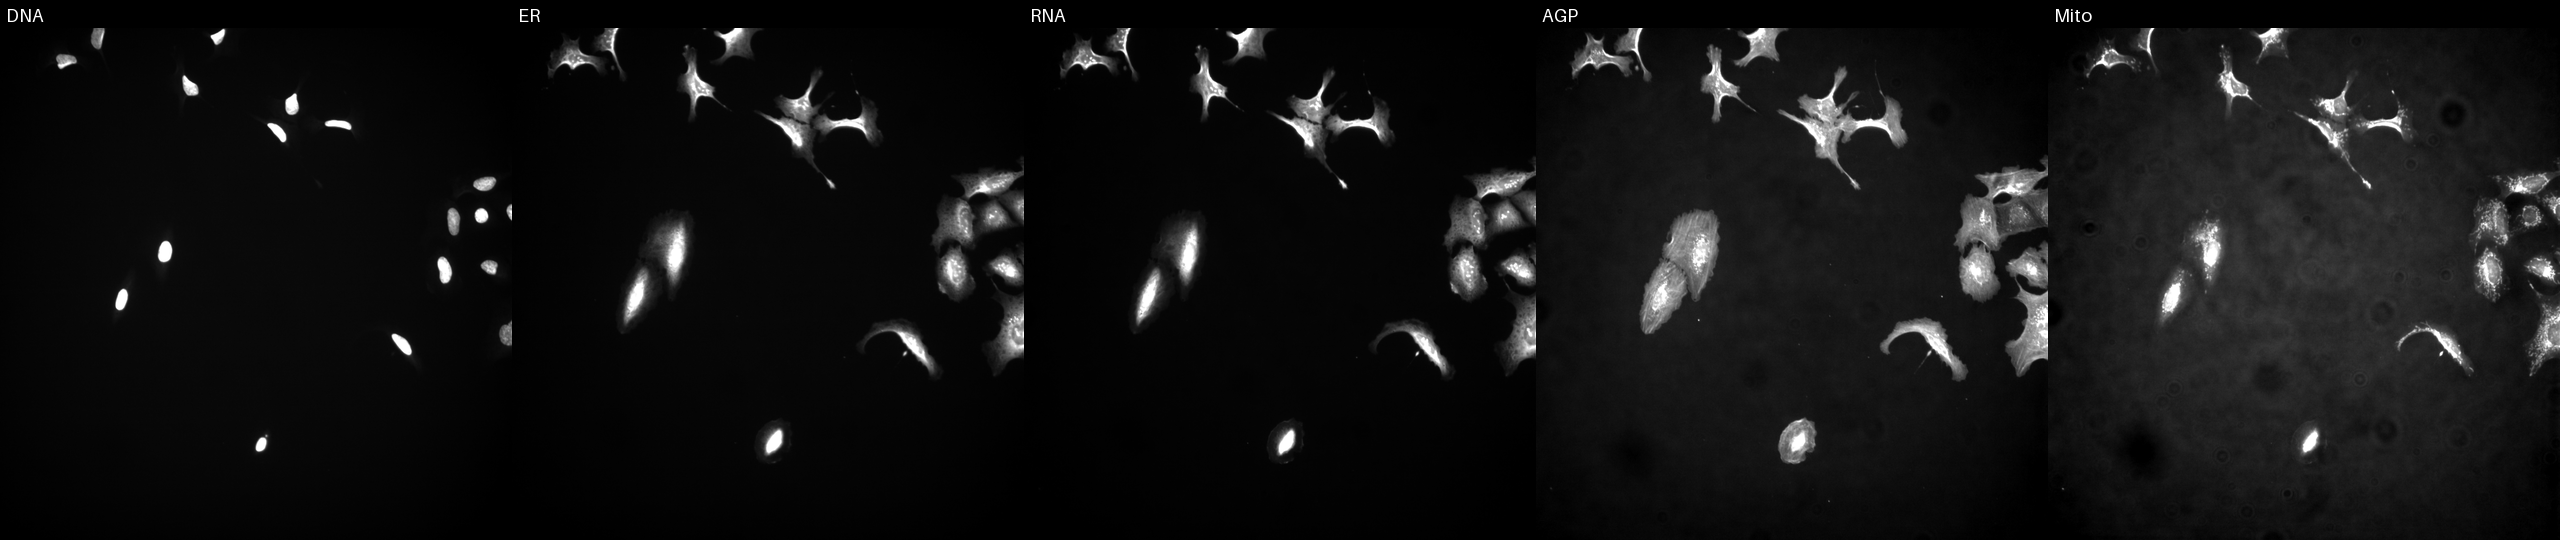
High-content fluorescence microscopy (Cell Painting). Cell line: U2OS. Perturbation: transduced with an ORF construct for FAM218A. The five panels, left to right, show DNA (nuclei); ER (endoplasmic reticulum); RNA (nucleoli and cytoplasmic RNA); AGP (actin cytoskeleton, Golgi, and plasma membrane); Mito (mitochondria).